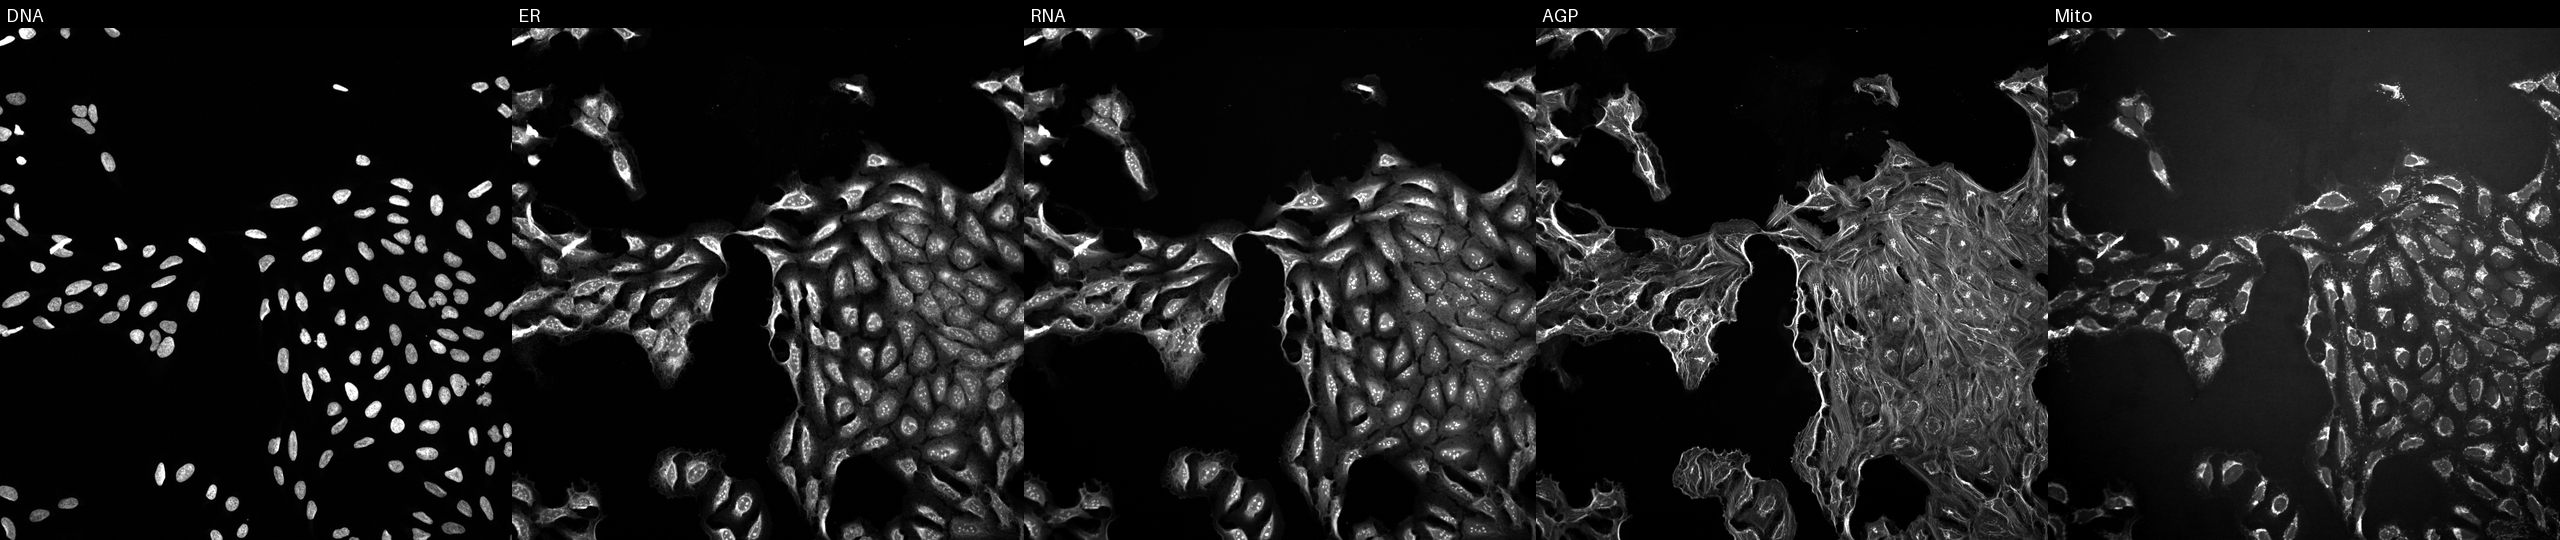
This image strip shows the five Cell Painting channels for a single field of U2OS cells exposed to a small-molecule compound (InChIKey YMDXSGBNCBQYGC-UHFFFAOYSA-N) (JUMP id JCP2022_109350). Panels show, left to right, DNA (nuclei); ER (endoplasmic reticulum); RNA (nucleoli and cytoplasmic RNA); AGP (actin cytoskeleton, Golgi, and plasma membrane); Mito (mitochondria).